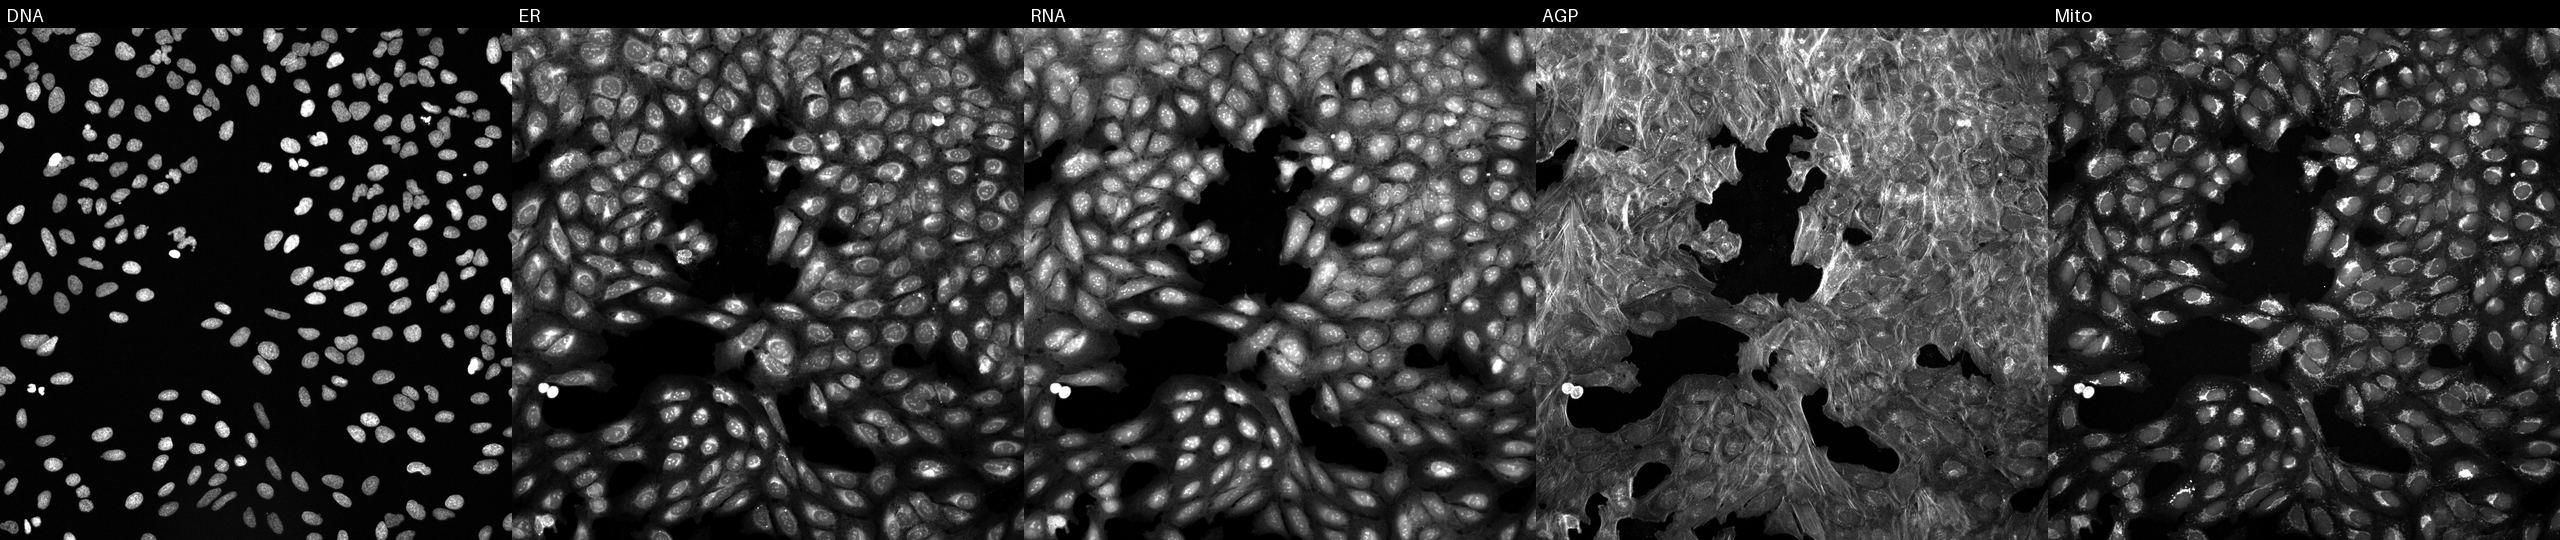
The five panels, left to right, show Hoechst 33342, concanavalin A, SYTO 14, phalloidin and WGA, MitoTracker. U2OS osteosarcoma cells treated with a small-molecule compound (JUMP id JCP2022_003951). Cell Painting assay, JUMP-CP dataset.